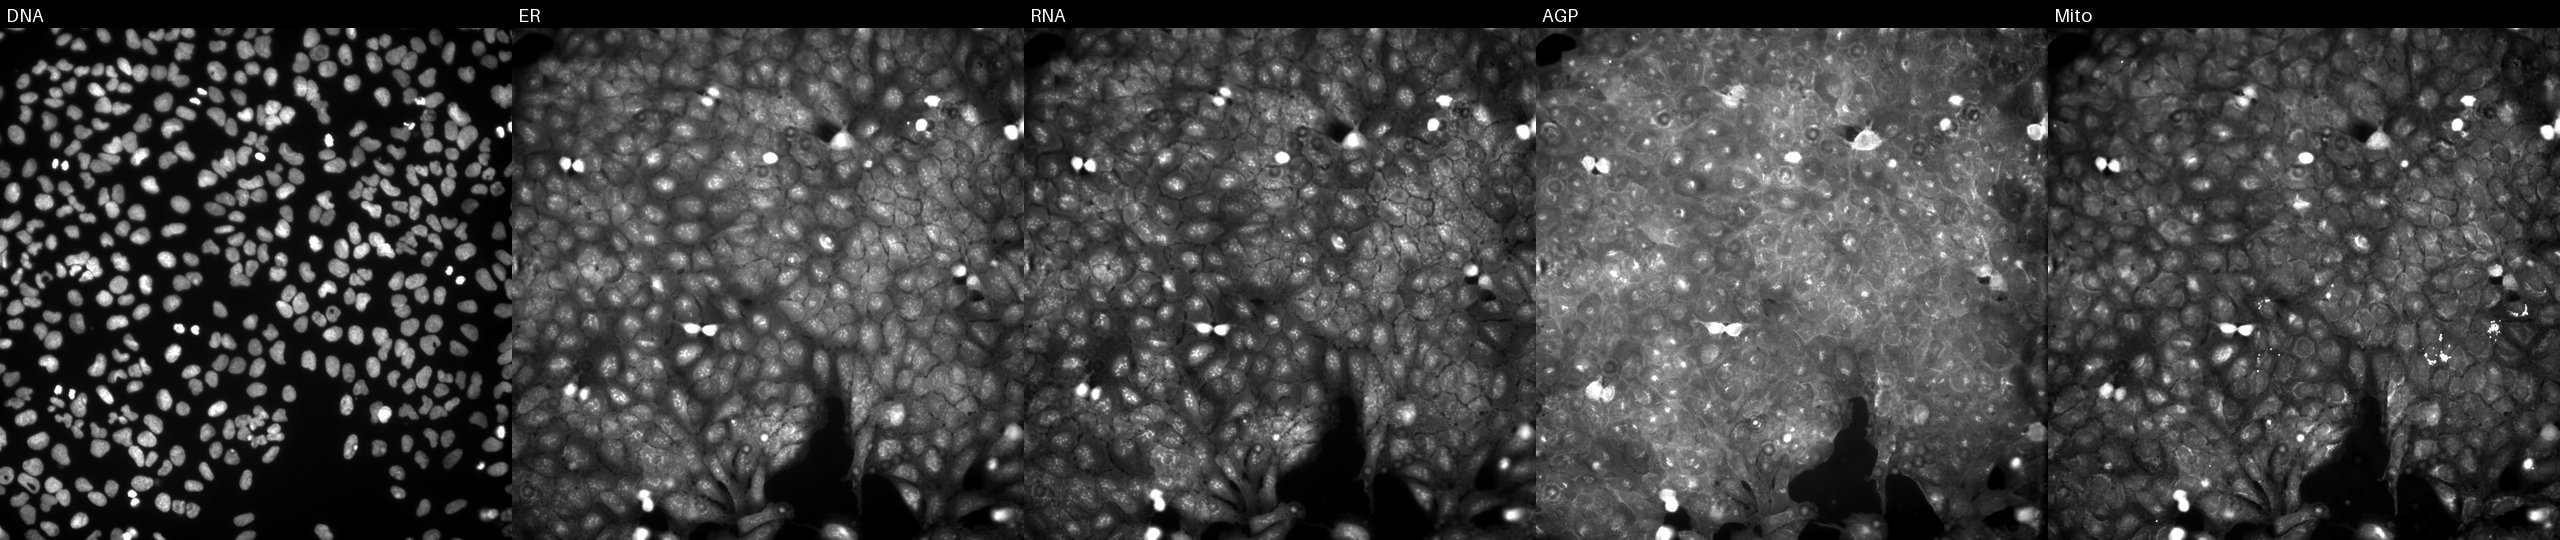
U2OS cells, Cell Painting assay, treated with a small-molecule compound (InChIKey QXPBMTMASAVULQ-UHFFFAOYSA-N) [SMILES: Cc1ccc(NC(=O)c2[nH]cnc2C(=O)N2CCCCC2)c(C(=O)c2ccccc2)c1] (JUMP id JCP2022_076554). From left to right: DNA (nuclei); ER (endoplasmic reticulum); RNA (nucleoli and cytoplasmic RNA); AGP (actin cytoskeleton, Golgi, and plasma membrane); Mito (mitochondria). Each panel is percentile-stretched 16-bit fluorescence.